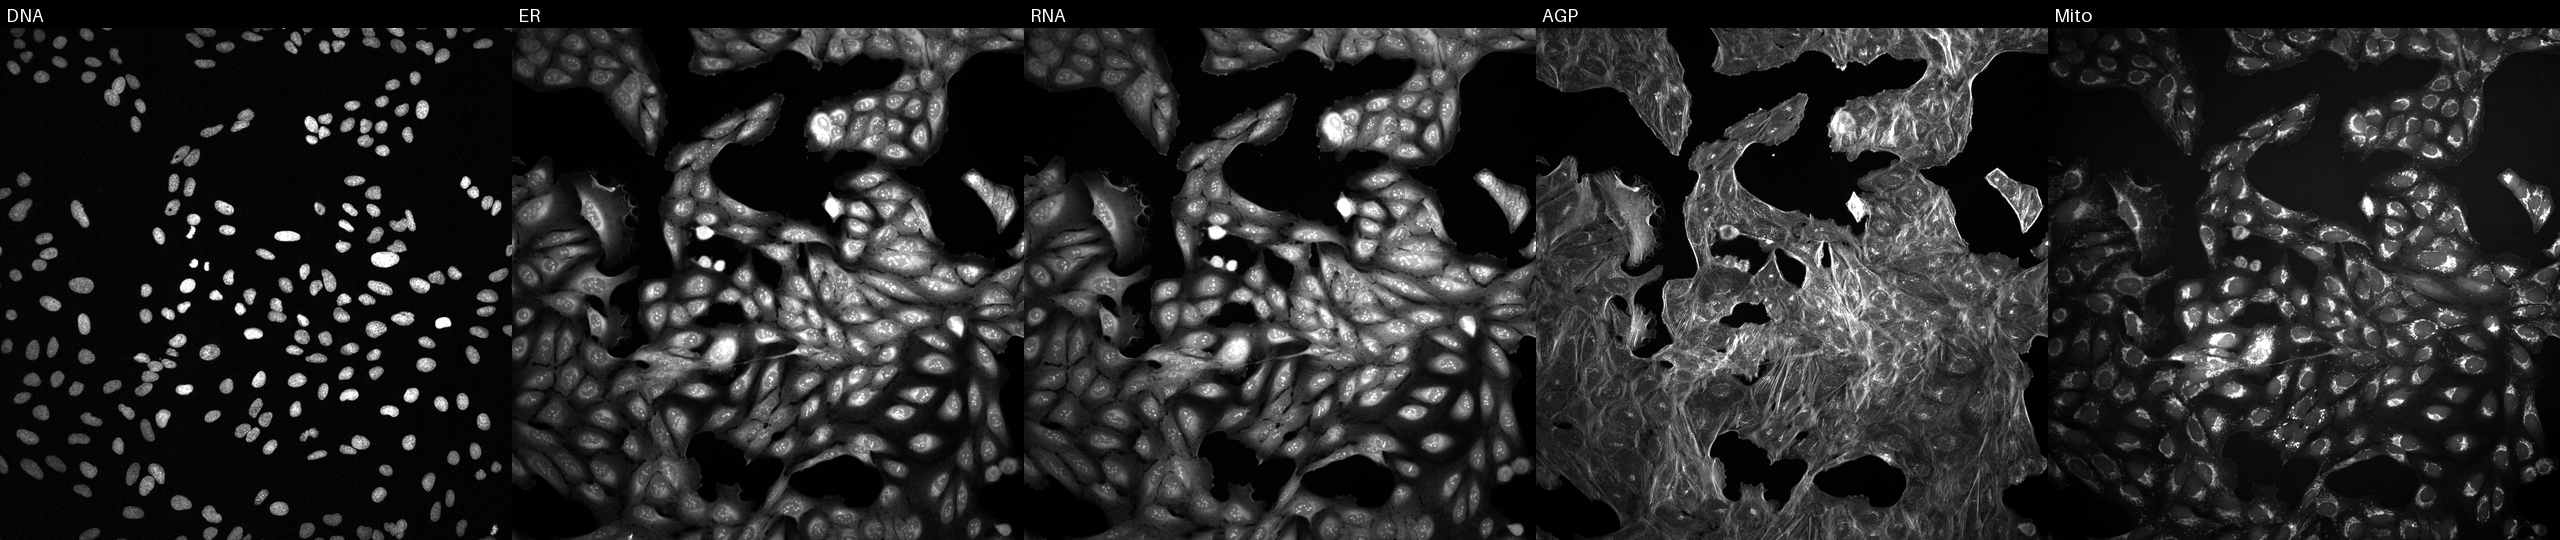
JUMP Cell Painting — COMPOUND plate. U2OS cells perturbed with a small-molecule compound. From left to right: DNA, ER, RNA, AGP, and Mito.